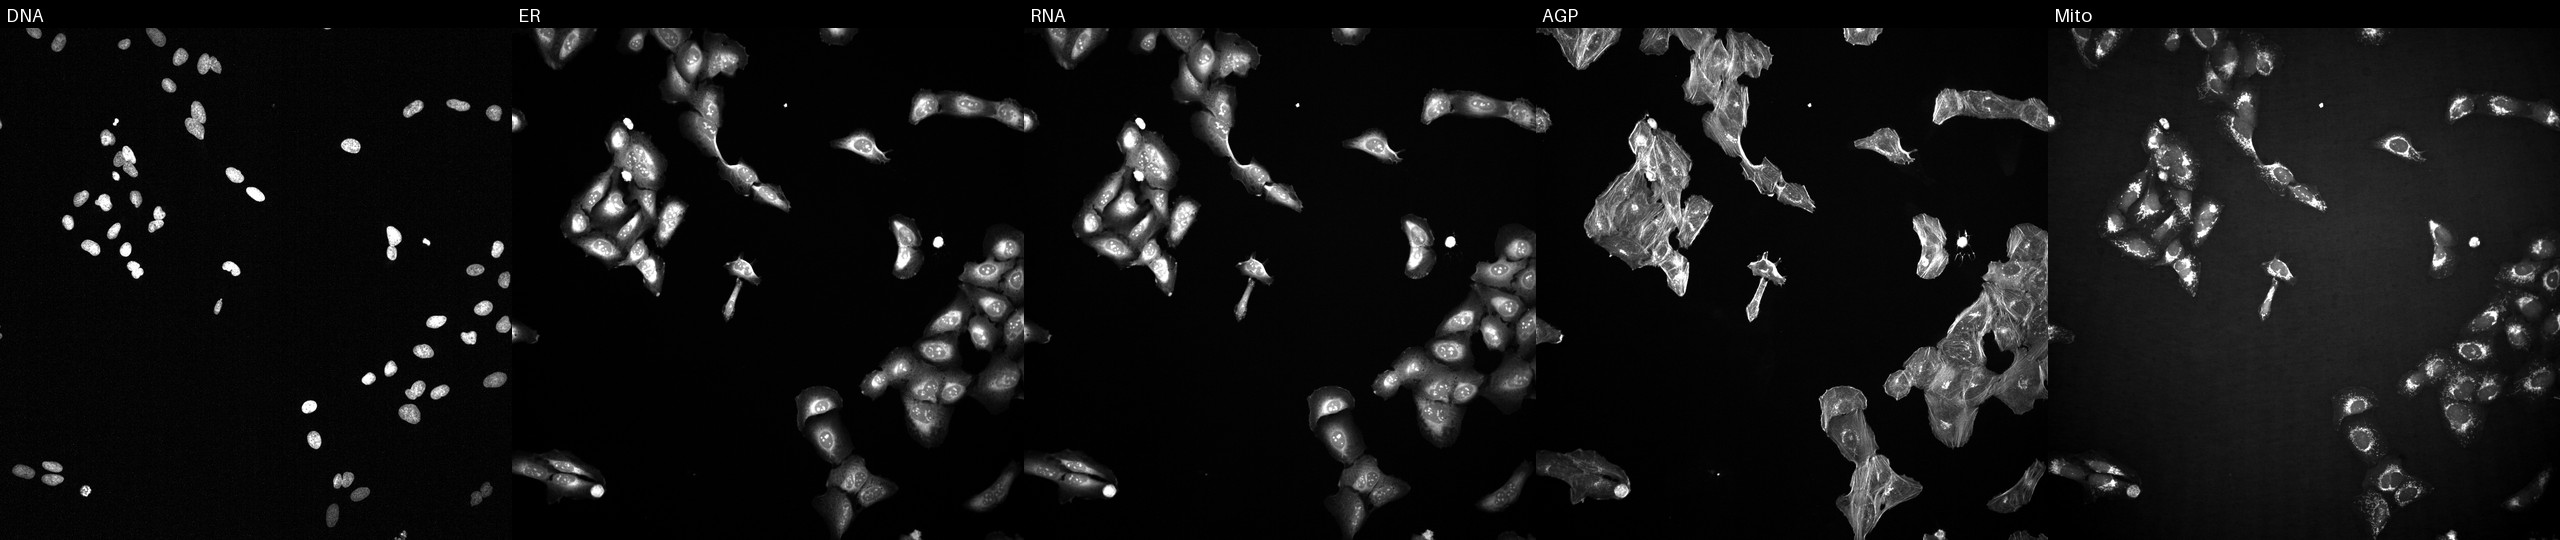
Five-channel Cell Painting image of U2OS cells treated with TC-S-7004 (positive-control compound). Panels show, left to right, DNA (nuclei); ER (endoplasmic reticulum); RNA (nucleoli and cytoplasmic RNA); AGP (actin cytoskeleton, Golgi, and plasma membrane); Mito (mitochondria). Source 2, plate 1053601756, well H01.